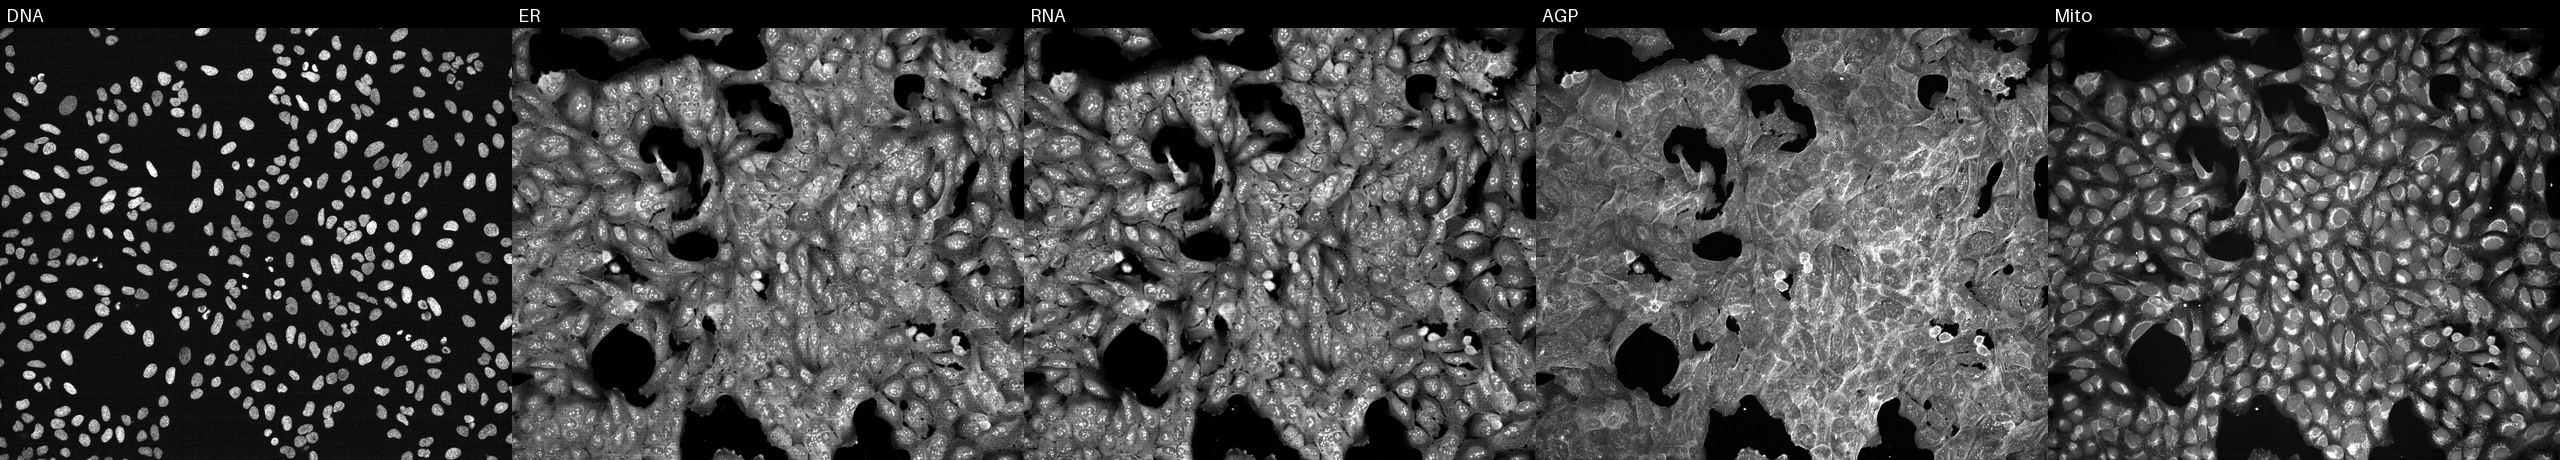
JUMP Cell Painting — TARGET2 plate. U2OS cells perturbed with a small-molecule compound (InChIKey QUIIIYITNGOFEI-UHFFFAOYSA-N) [SMILES: Cc1ccc(-n2sc(=O)n(Cc3ccc(F)cc3)c2=O)cc1] (JUMP id JCP2022_075930). From left to right: DNA (nuclei); ER (endoplasmic reticulum); RNA (nucleoli and cytoplasmic RNA); AGP (actin cytoskeleton, Golgi, and plasma membrane); Mito (mitochondria).